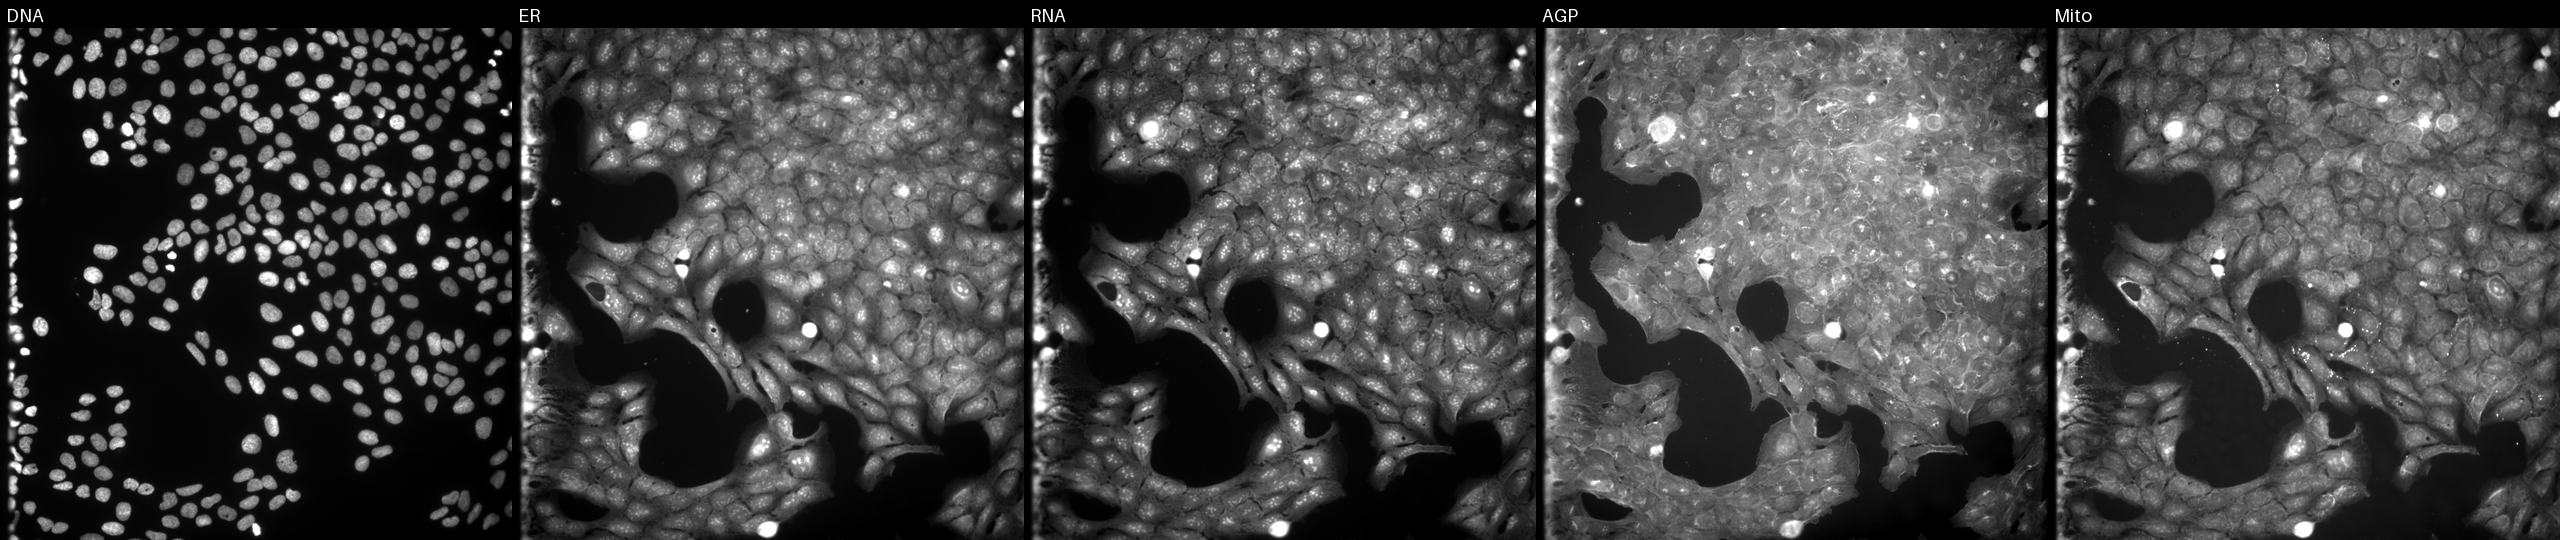
U2OS cells, Cell Painting assay, exposed to a small-molecule compound (InChIKey KEAZXVQBFLFTSF-UHFFFAOYSA-N). The five panels, left to right, show DNA (nuclei); ER (endoplasmic reticulum); RNA (nucleoli and cytoplasmic RNA); AGP (actin cytoskeleton, Golgi, and plasma membrane); Mito (mitochondria). Each panel is percentile-stretched 16-bit fluorescence. Source 9, plate GR00003382, well E16.